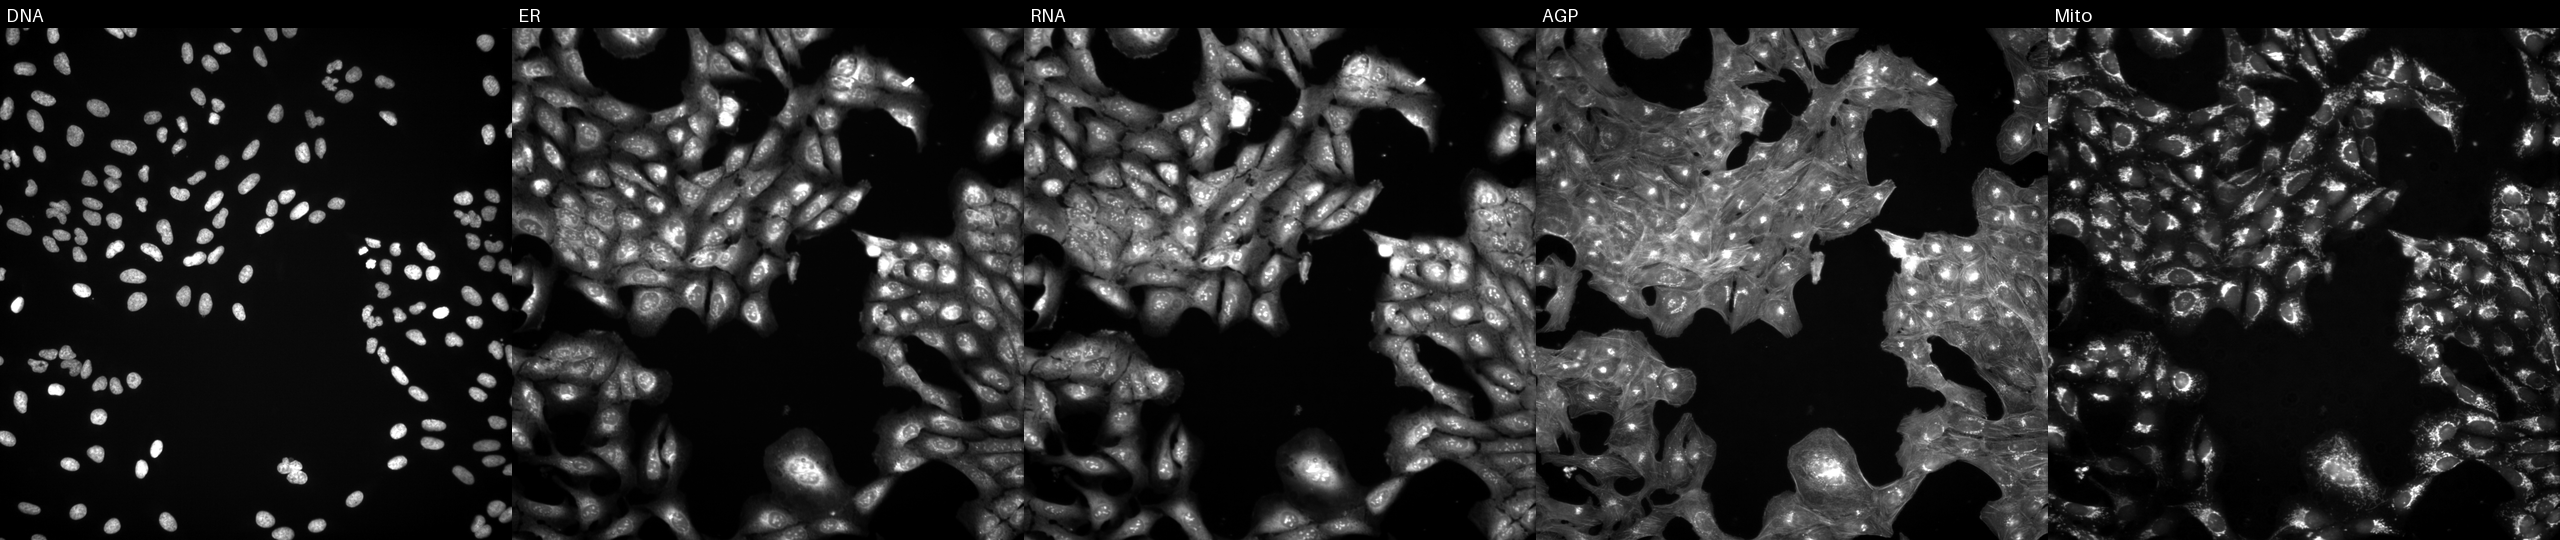
U2OS cells, Cell Painting assay, in an empty control well (no perturbation). Panels show, left to right, DNA, ER, RNA, AGP, and Mito. Each panel is percentile-stretched 16-bit fluorescence. Source 3, plate BR5867b3, well L10.